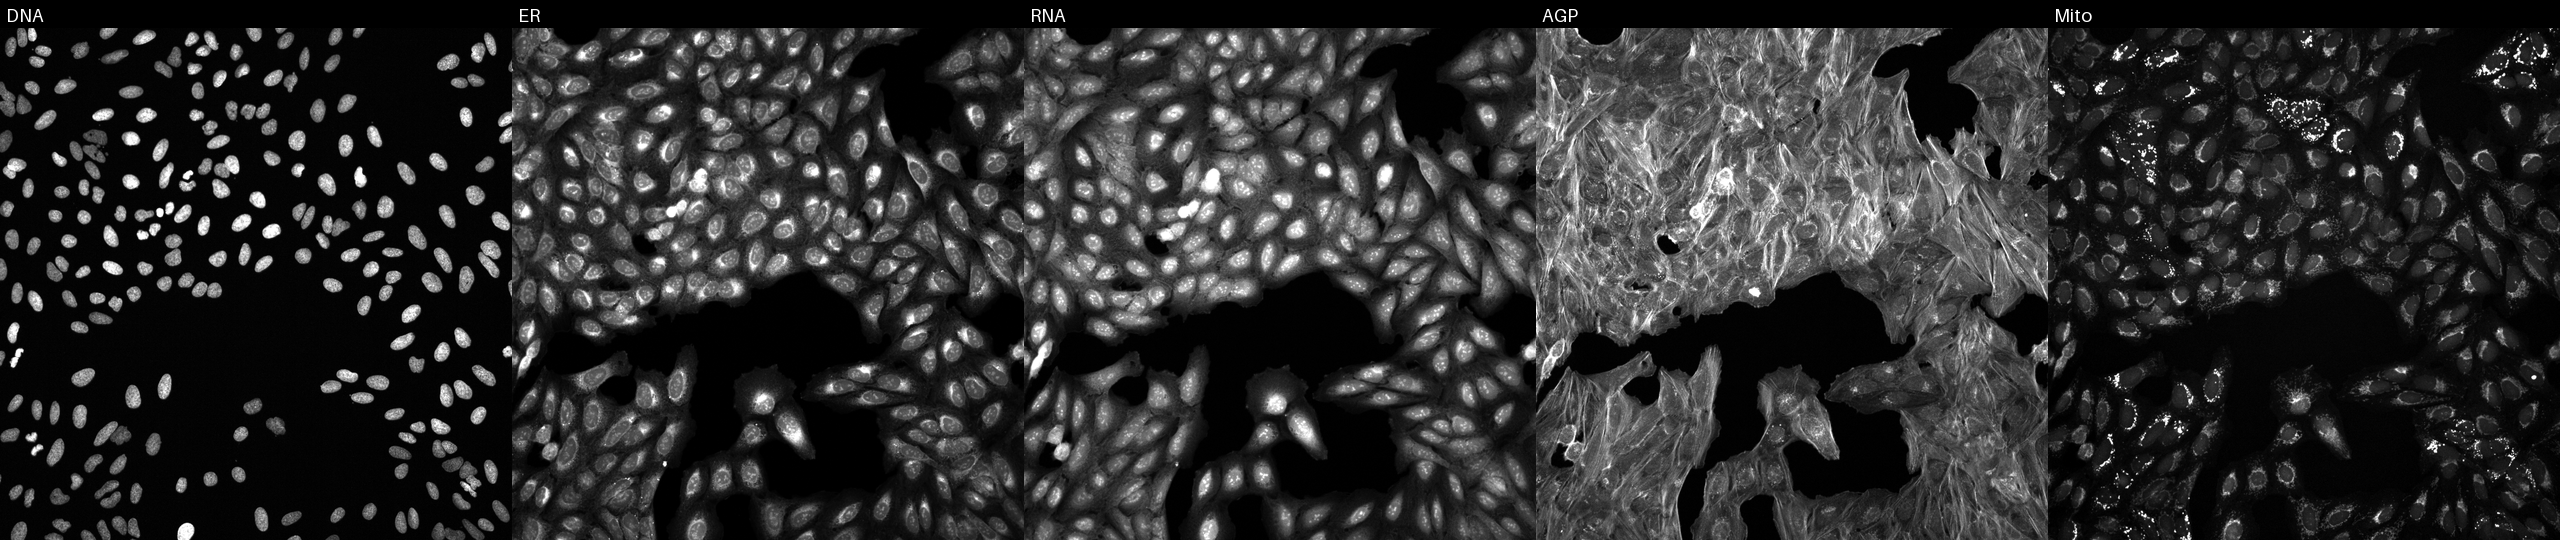
From left to right: Hoechst 33342, concanavalin A, SYTO 14, phalloidin and WGA, MitoTracker. U2OS osteosarcoma cells perturbed with a small-molecule compound (InChIKey TXUZVZSFRXZGTL-UHFFFAOYSA-N) (JUMP id JCP2022_087444). Cell Painting assay, JUMP-CP dataset. Source 6, plate 110000293081, well C15.